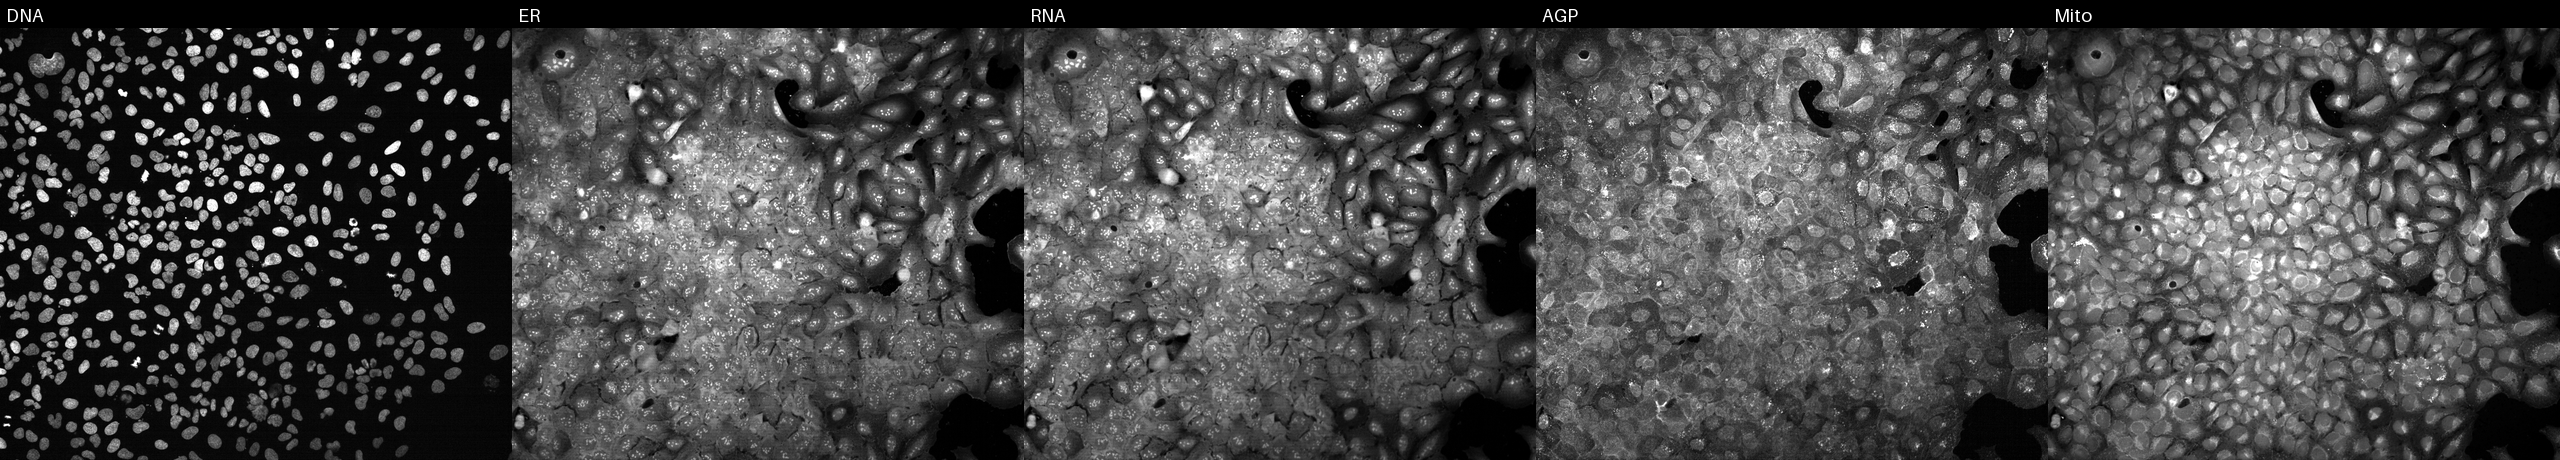
This image strip shows the five Cell Painting channels for a single field of U2OS cells following CRISPR knockout of TXNRD3. Panels show, left to right, Hoechst 33342, concanavalin A, SYTO 14, phalloidin and WGA, MitoTracker. Source 13, plate CP-CC9-R1-01, well L13.